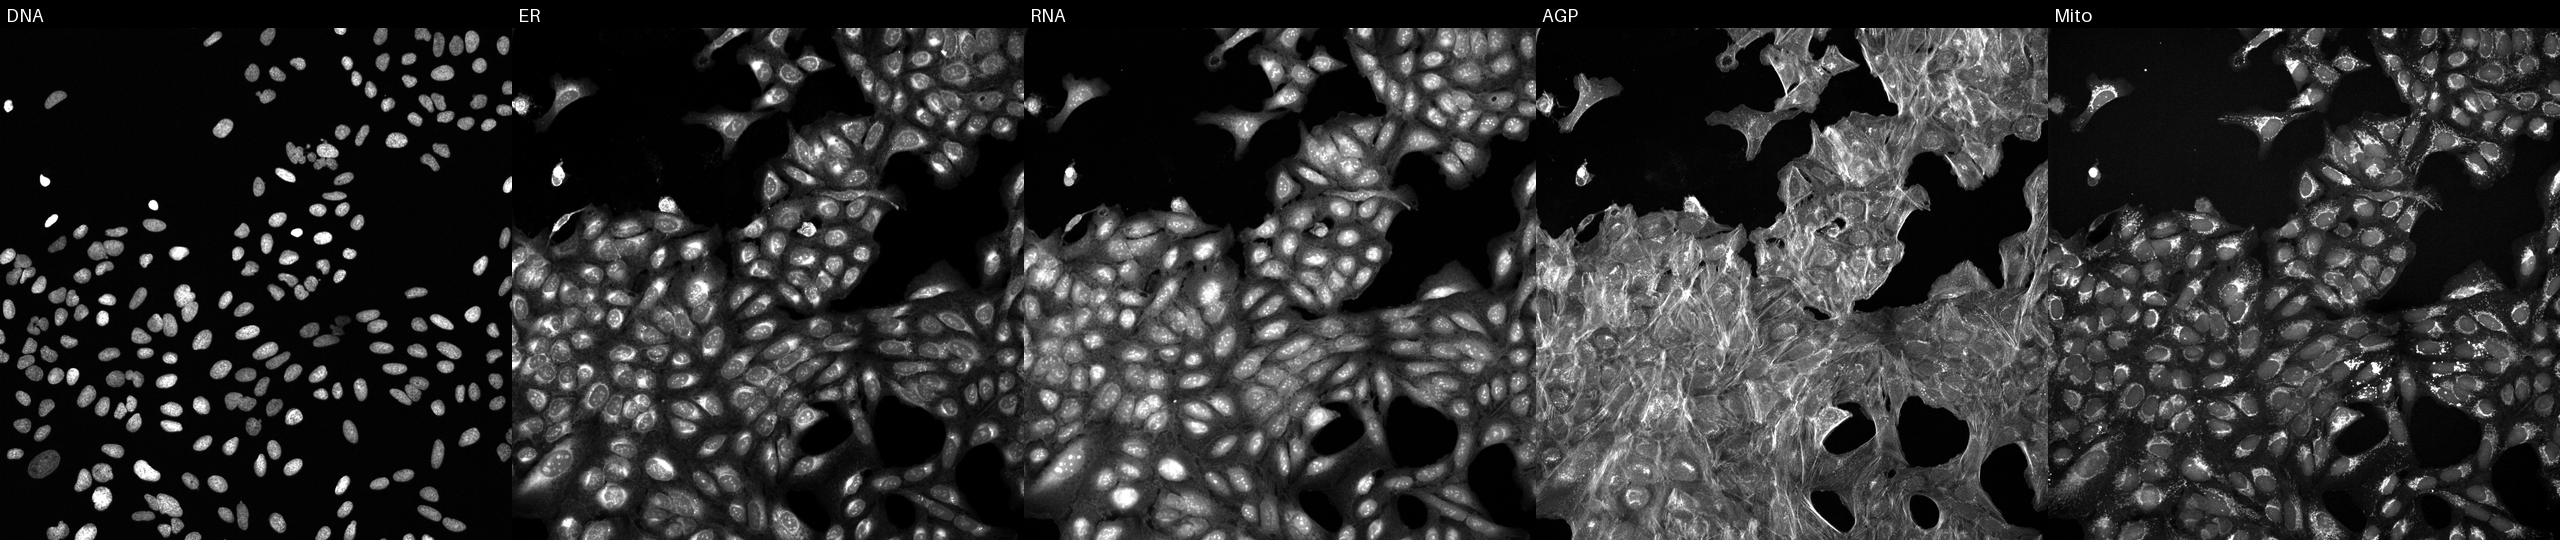
High-content fluorescence microscopy (Cell Painting). Cell line: U2OS. Perturbation: treated with a small-molecule compound (InChIKey UMUPQWIGCOZEOY-UHFFFAOYSA-N) [SMILES: CC(C)(N)C(=O)NC(COCc1ccccc1)C(=O)N1CCC2(CC1)CN(S(C)(=O)=O)c1ccccc12]. Channels (left→right): DNA, ER, RNA, AGP, and Mito.